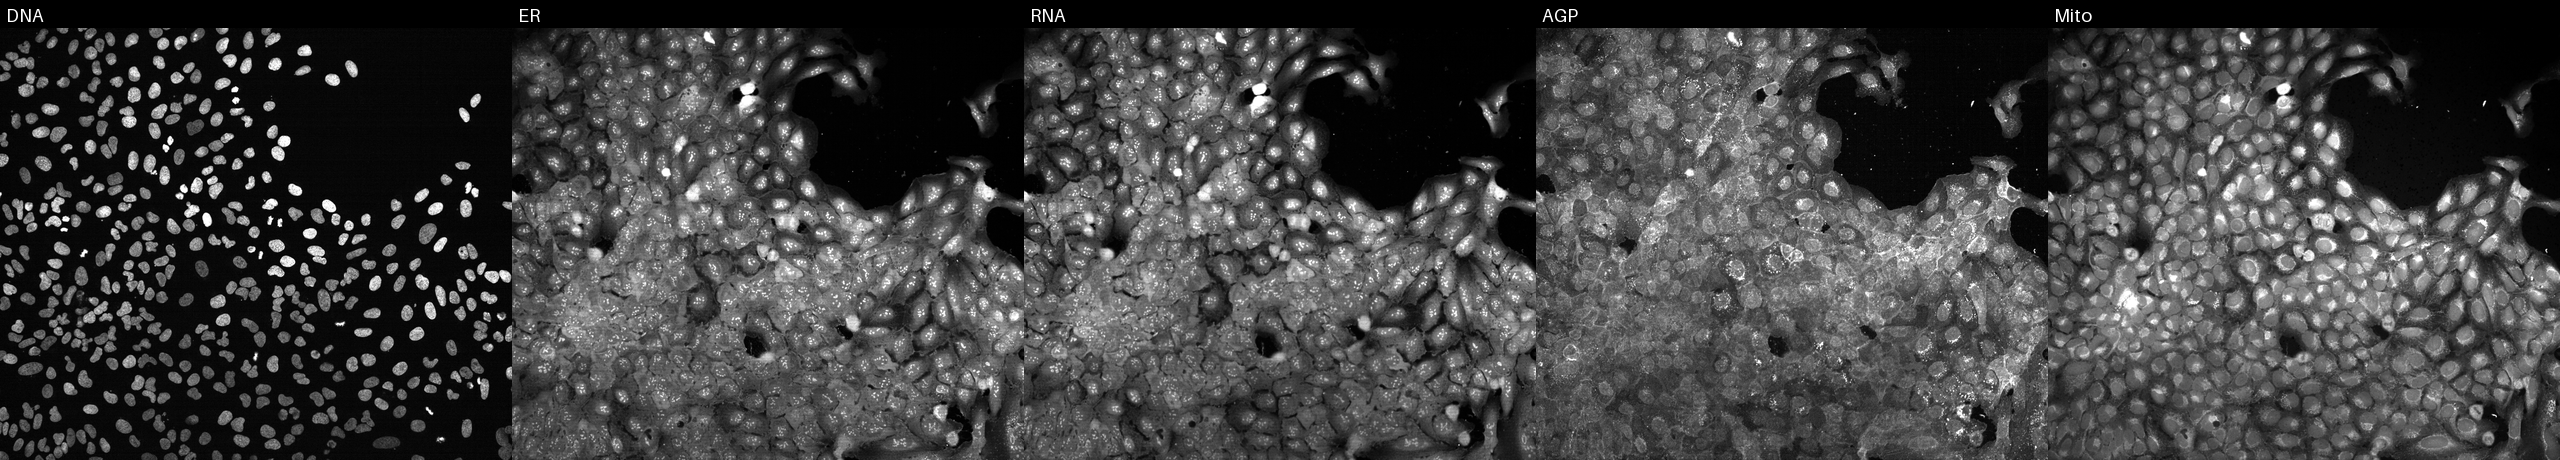
Five-channel Cell Painting image of U2OS cells with LIPF knocked out by CRISPR (JUMP id JCP2022_803848). From left to right: DNA, ER, RNA, AGP, and Mito. Source 13, plate CP-CC9-R1-01, well L05.